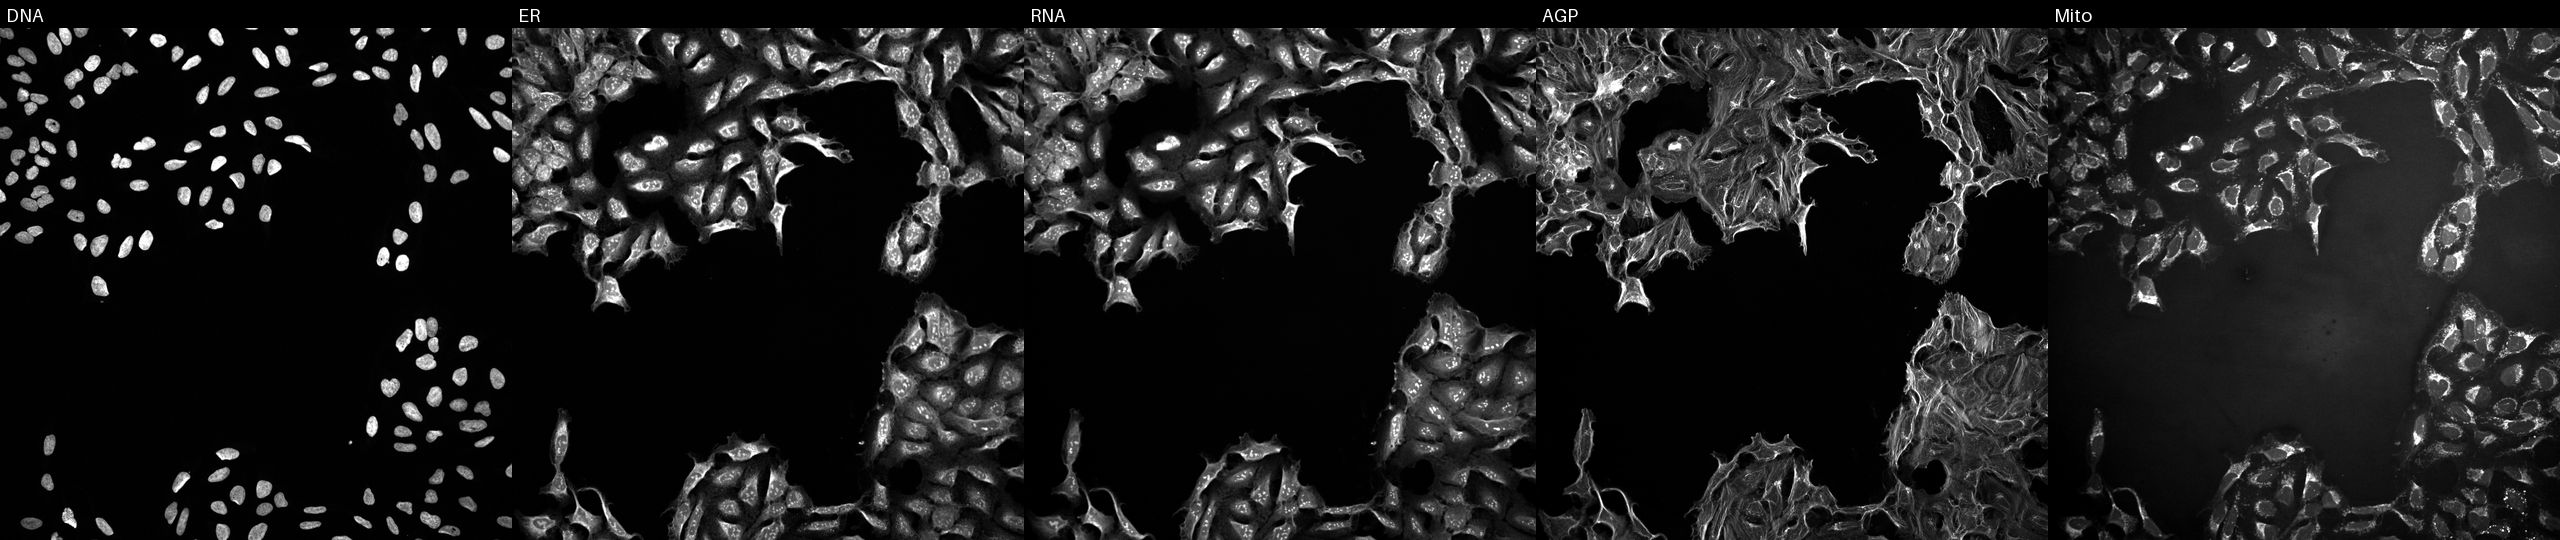
High-content fluorescence microscopy (Cell Painting). Cell line: U2OS. Perturbation: treated with DMSO vehicle only (negative control) (JUMP id JCP2022_033924). Panels show, left to right, DNA, ER, RNA, AGP, and Mito.